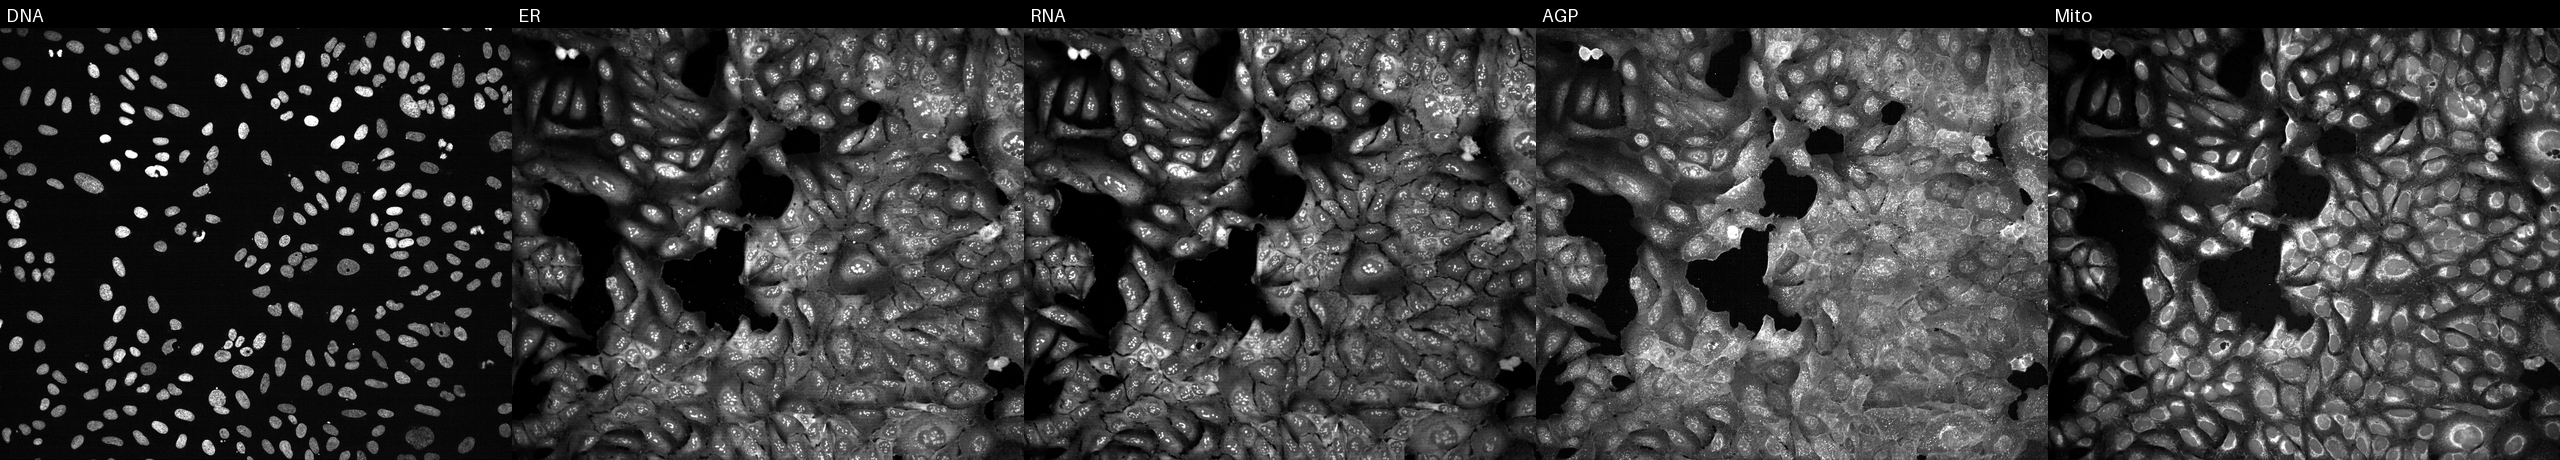
Five-channel Cell Painting image of U2OS cells following CRISPR knockout of CYP4Z1. Panels show, left to right, DNA, ER, RNA, AGP, and Mito.